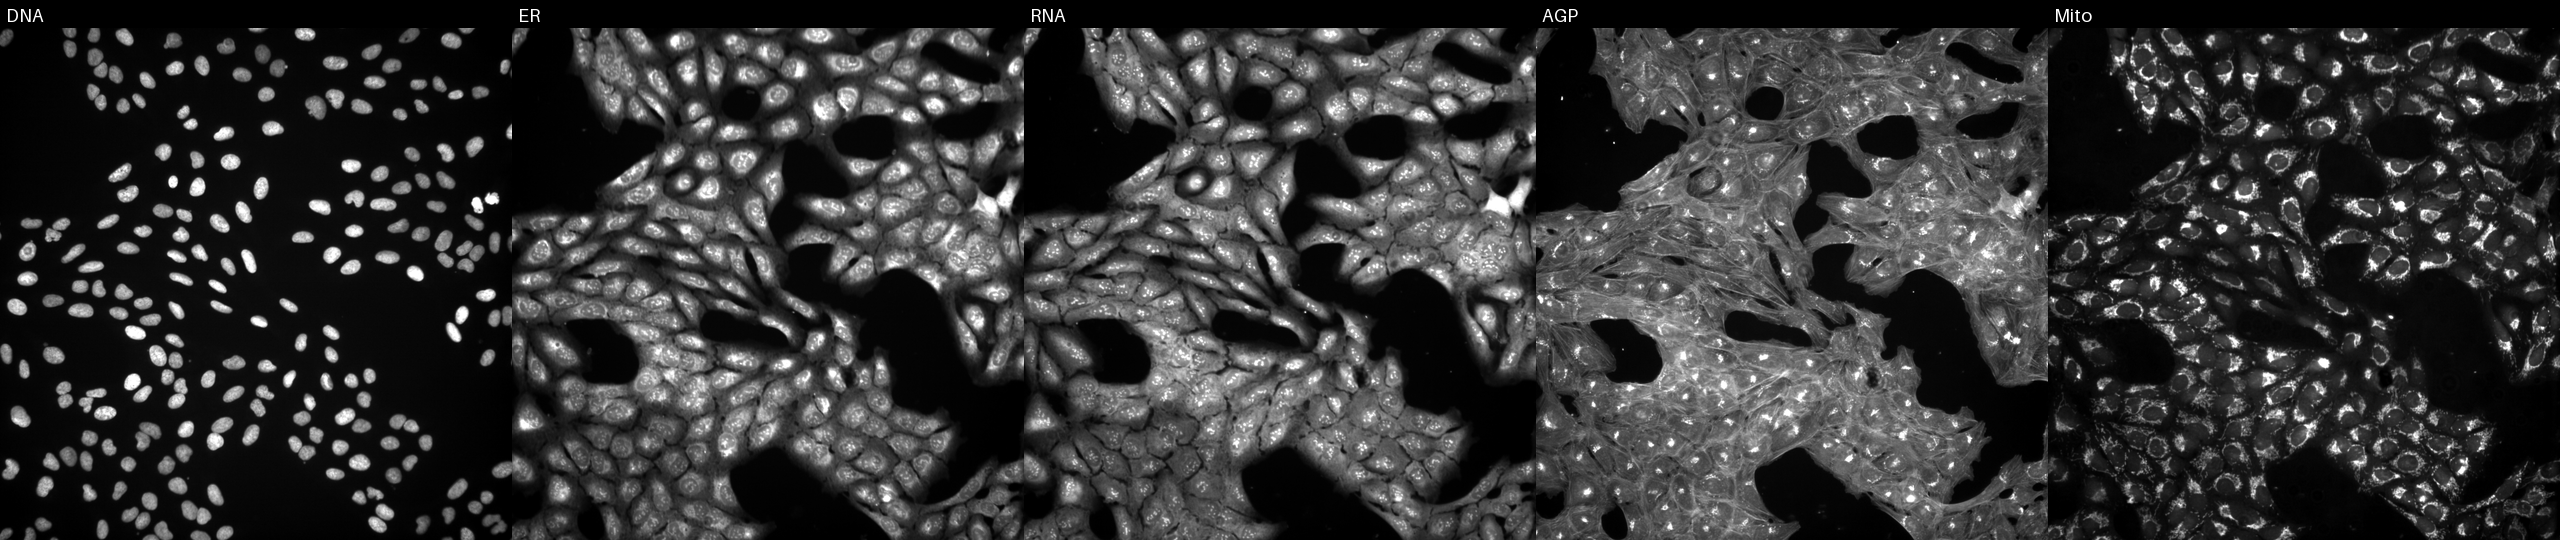
U2OS cells, Cell Painting assay, treated with a small-molecule compound. Panels show, left to right, DNA (nuclei); ER (endoplasmic reticulum); RNA (nucleoli and cytoplasmic RNA); AGP (actin cytoskeleton, Golgi, and plasma membrane); Mito (mitochondria). Each panel is percentile-stretched 16-bit fluorescence.